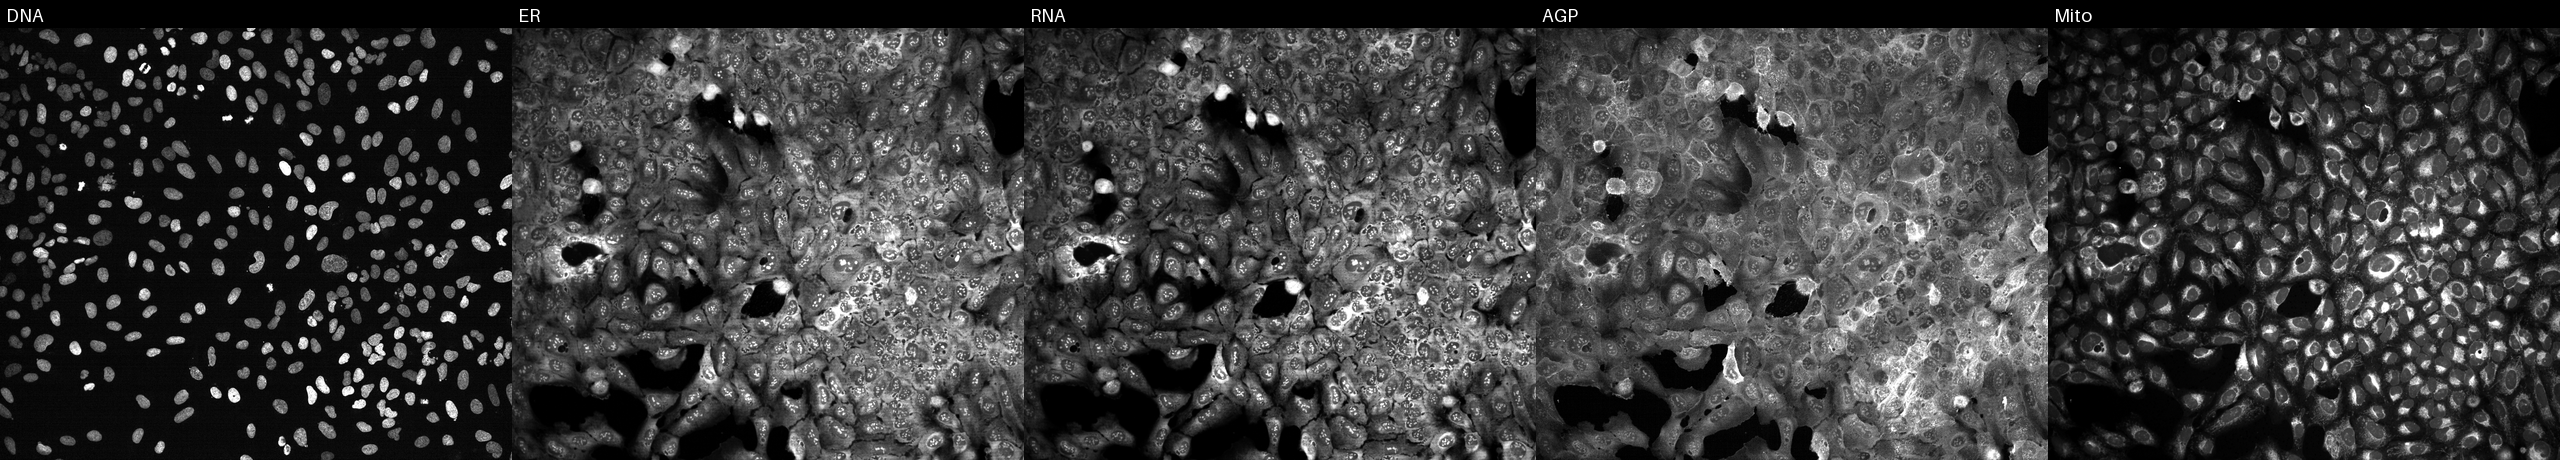
U2OS cells, Cell Painting assay, with B3GALT4 knocked out by CRISPR. Channels (left→right): Hoechst 33342, concanavalin A, SYTO 14, phalloidin and WGA, MitoTracker. Each panel is percentile-stretched 16-bit fluorescence. Source 13, plate CP-CC9-R3-02, well B20.